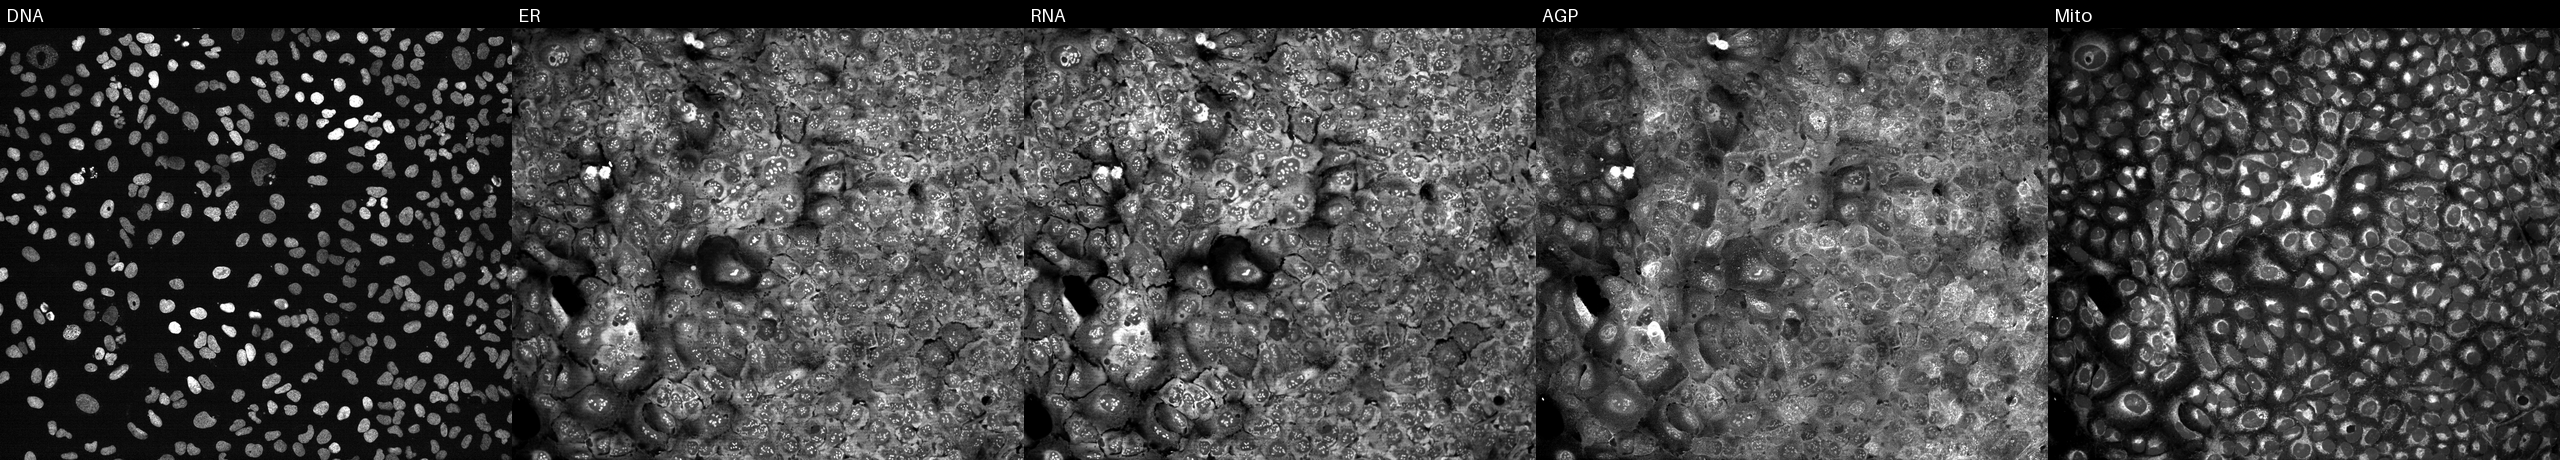
This image strip shows the five Cell Painting channels for a single field of U2OS cells with LBP knocked out by CRISPR (JUMP id JCP2022_803781). Channels (left→right): Hoechst 33342, concanavalin A, SYTO 14, phalloidin and WGA, MitoTracker. Source 13, plate CP-CC9-R4-04, well J20.